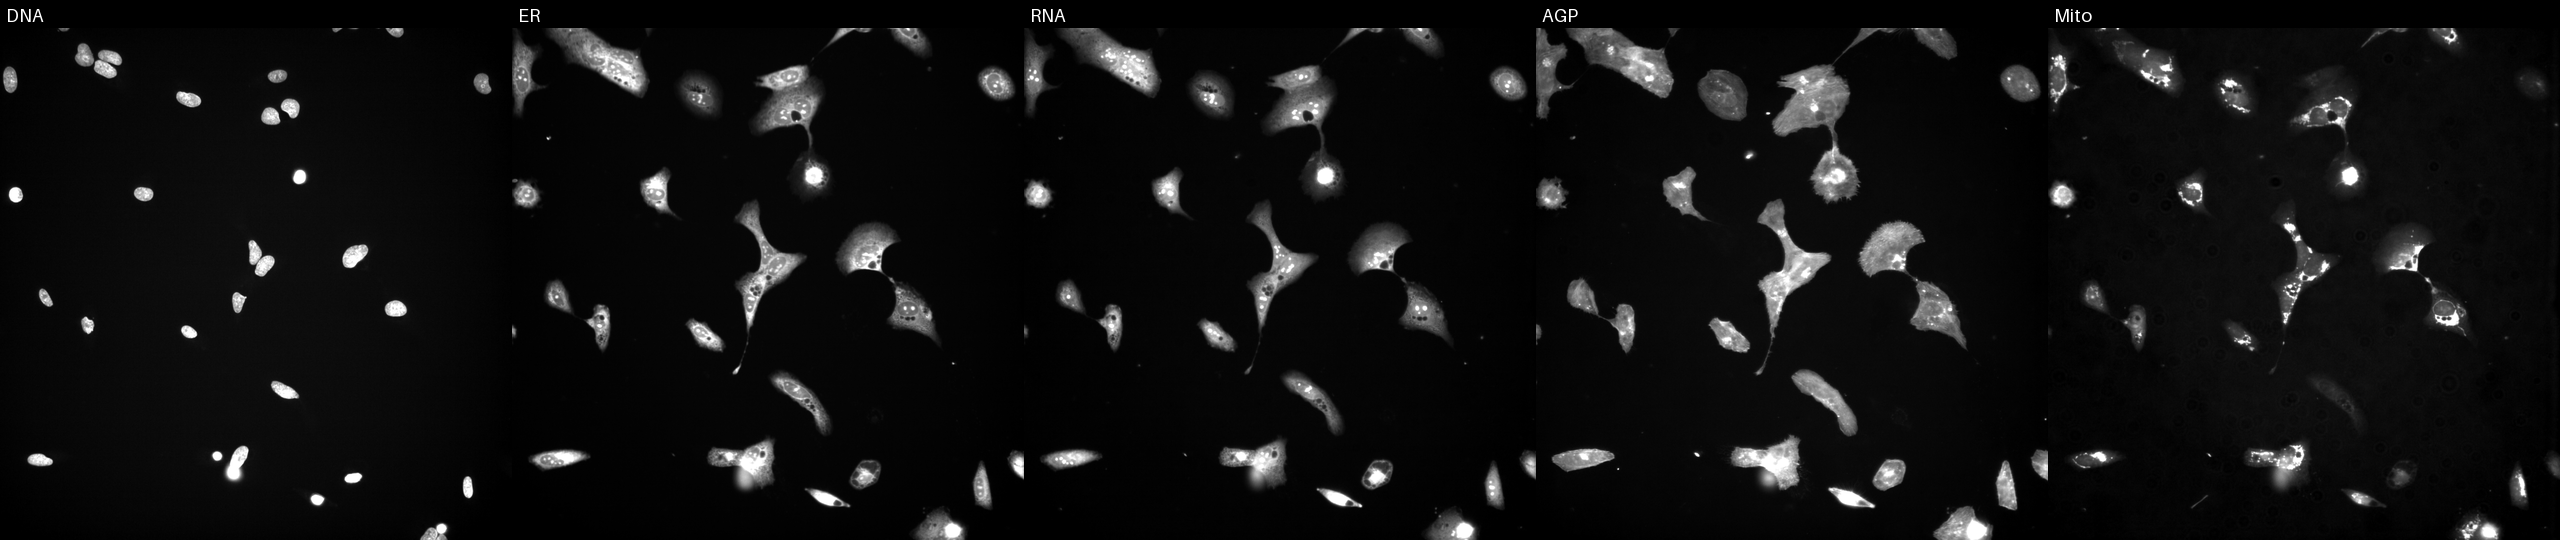
U2OS cells, Cell Painting assay, perturbed with a small-molecule compound (InChIKey MNYJJHBAEYKXEG-UHFFFAOYSA-N) [SMILES: C(#Cc1nc2ncccc2nc1OCCN1CCCC1)c1ccccc1]. From left to right: DNA (nuclei); ER (endoplasmic reticulum); RNA (nucleoli and cytoplasmic RNA); AGP (actin cytoskeleton, Golgi, and plasma membrane); Mito (mitochondria). Each panel is percentile-stretched 16-bit fluorescence.